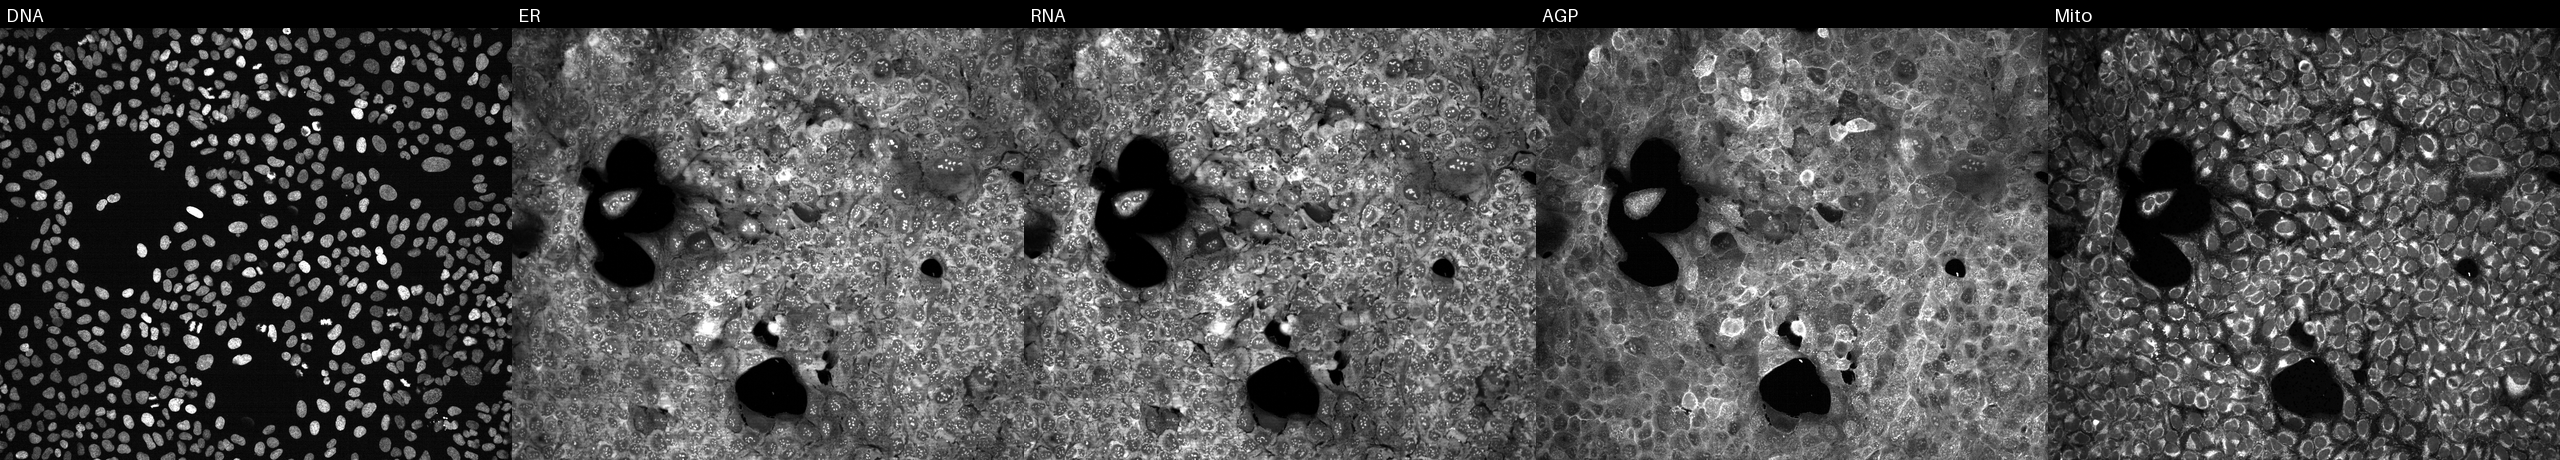
Five-channel Cell Painting image of U2OS cells treated with LY2109761 (positive-control compound) (JUMP id JCP2022_035095). From left to right: DNA, ER, RNA, AGP, and Mito. Source 13, plate CP-CC9-R4-04, well I24.